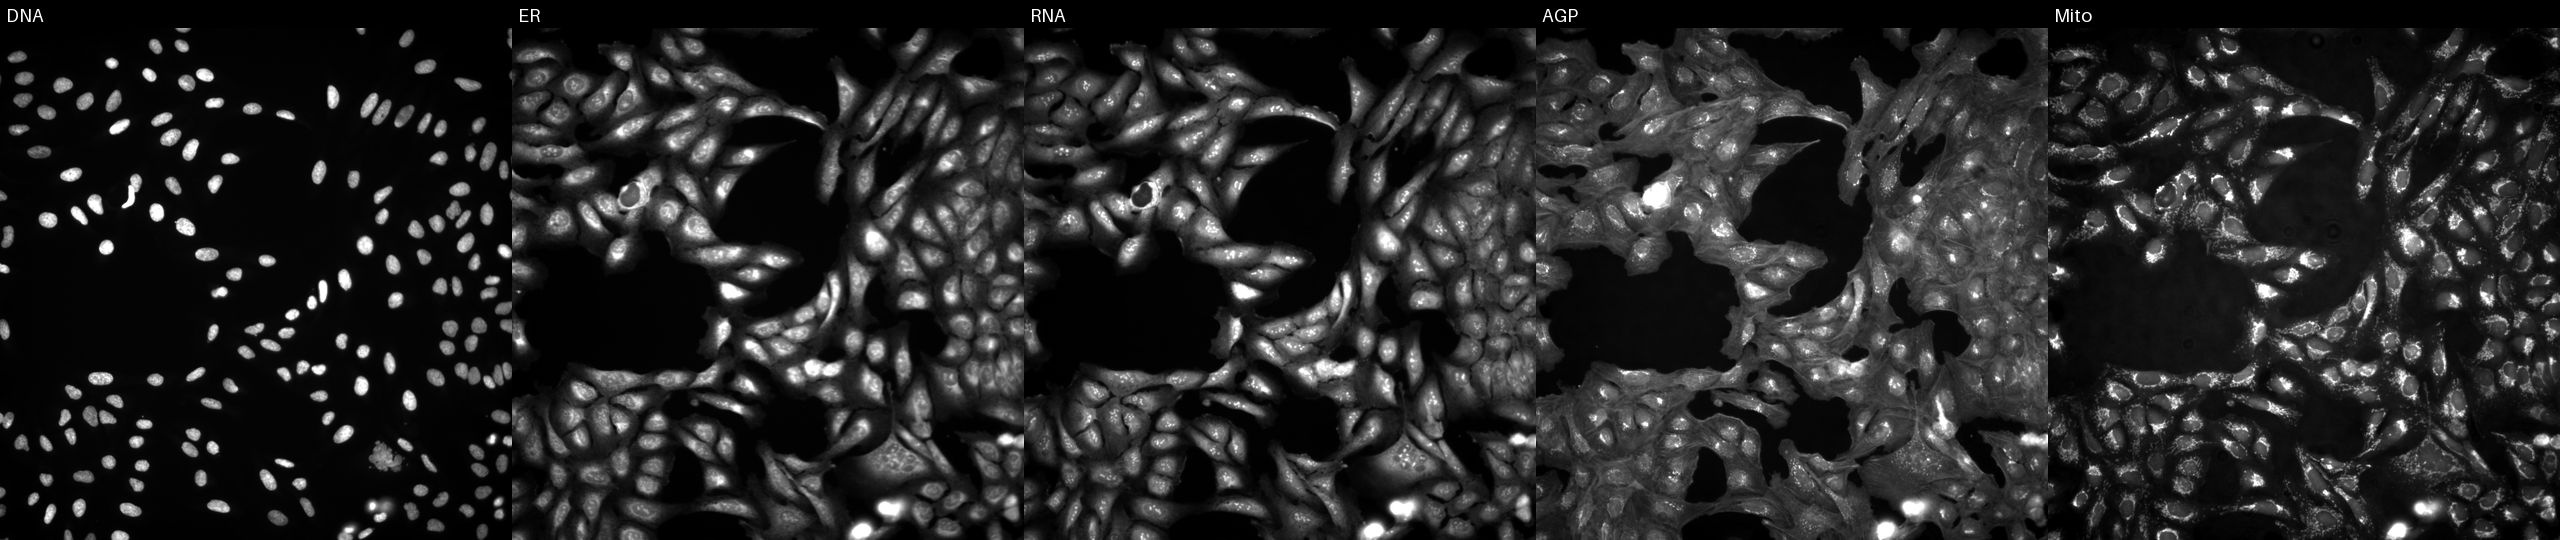
U2OS cells, Cell Painting assay, untreated (empty-well control). The five panels, left to right, show DNA, ER, RNA, AGP, and Mito. Each panel is percentile-stretched 16-bit fluorescence.